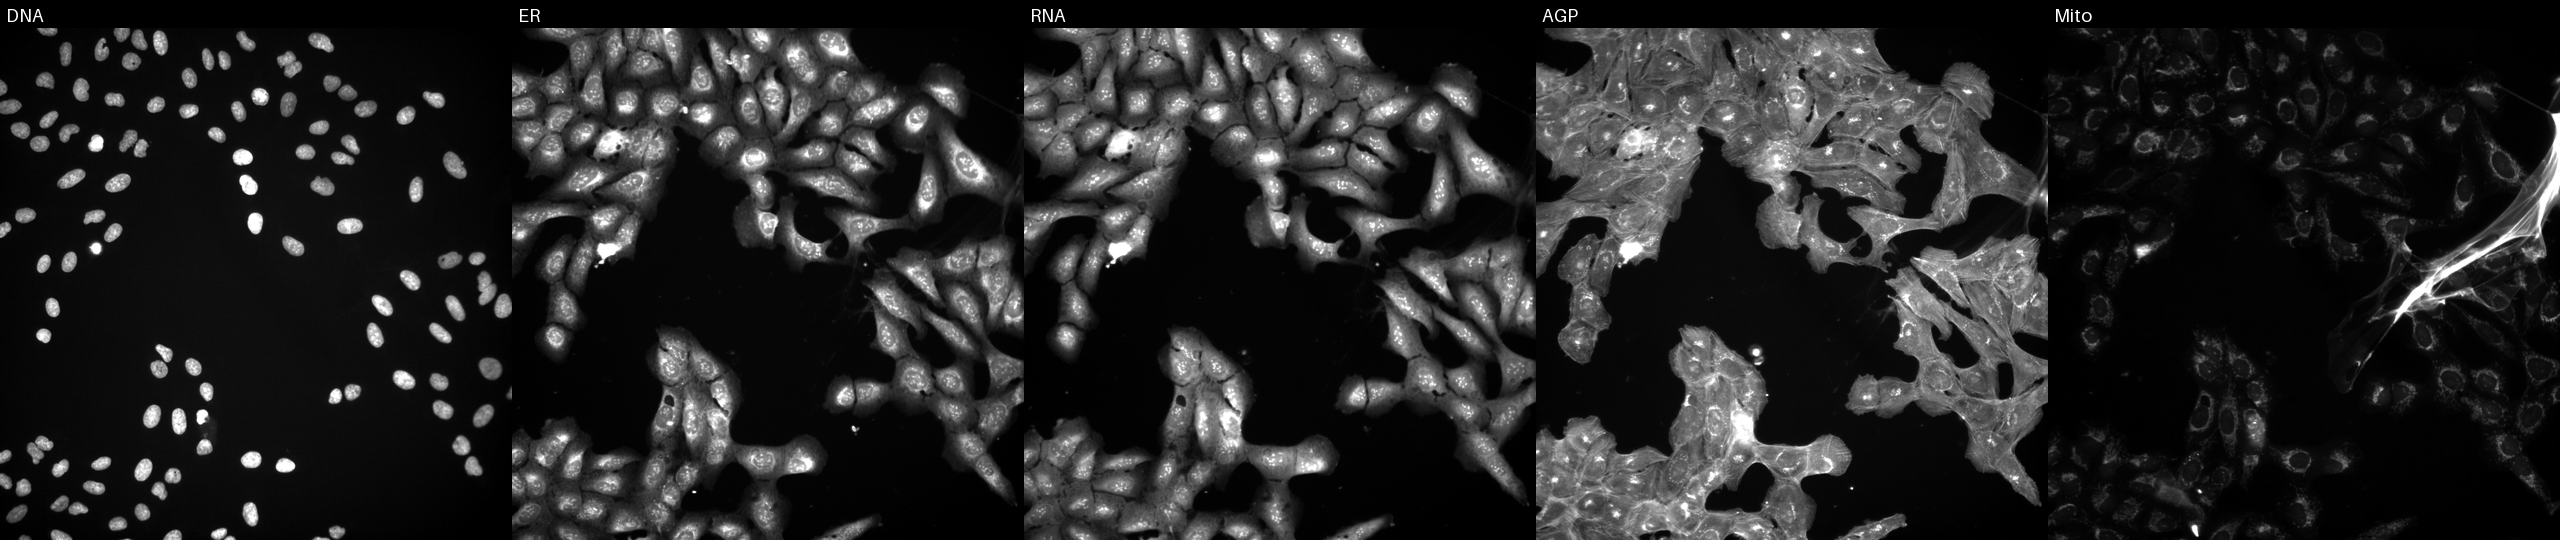
JUMP Cell Painting — TARGET2 plate. U2OS cells exposed to a small-molecule compound (InChIKey IPSSXIMJJXSJQB-UHFFFAOYSA-N) (JUMP id JCP2022_036614). The five panels, left to right, show DNA, ER, RNA, AGP, and Mito.